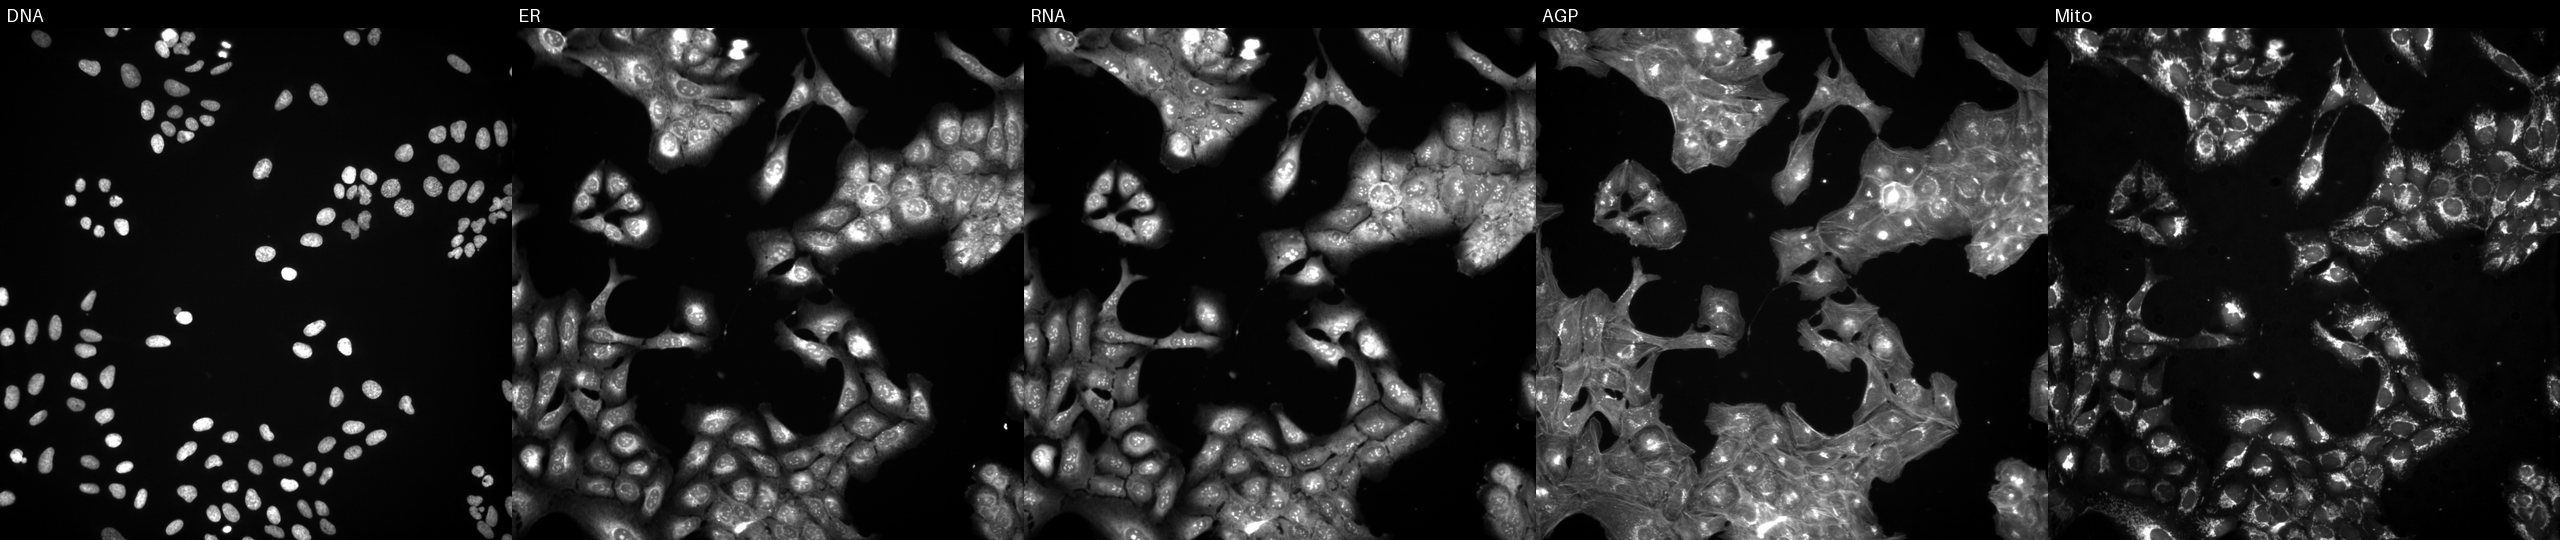
Five-channel Cell Painting image of U2OS cells in an empty control well (no perturbation) (JUMP id JCP2022_999999). From left to right: DNA, ER, RNA, AGP, and Mito.